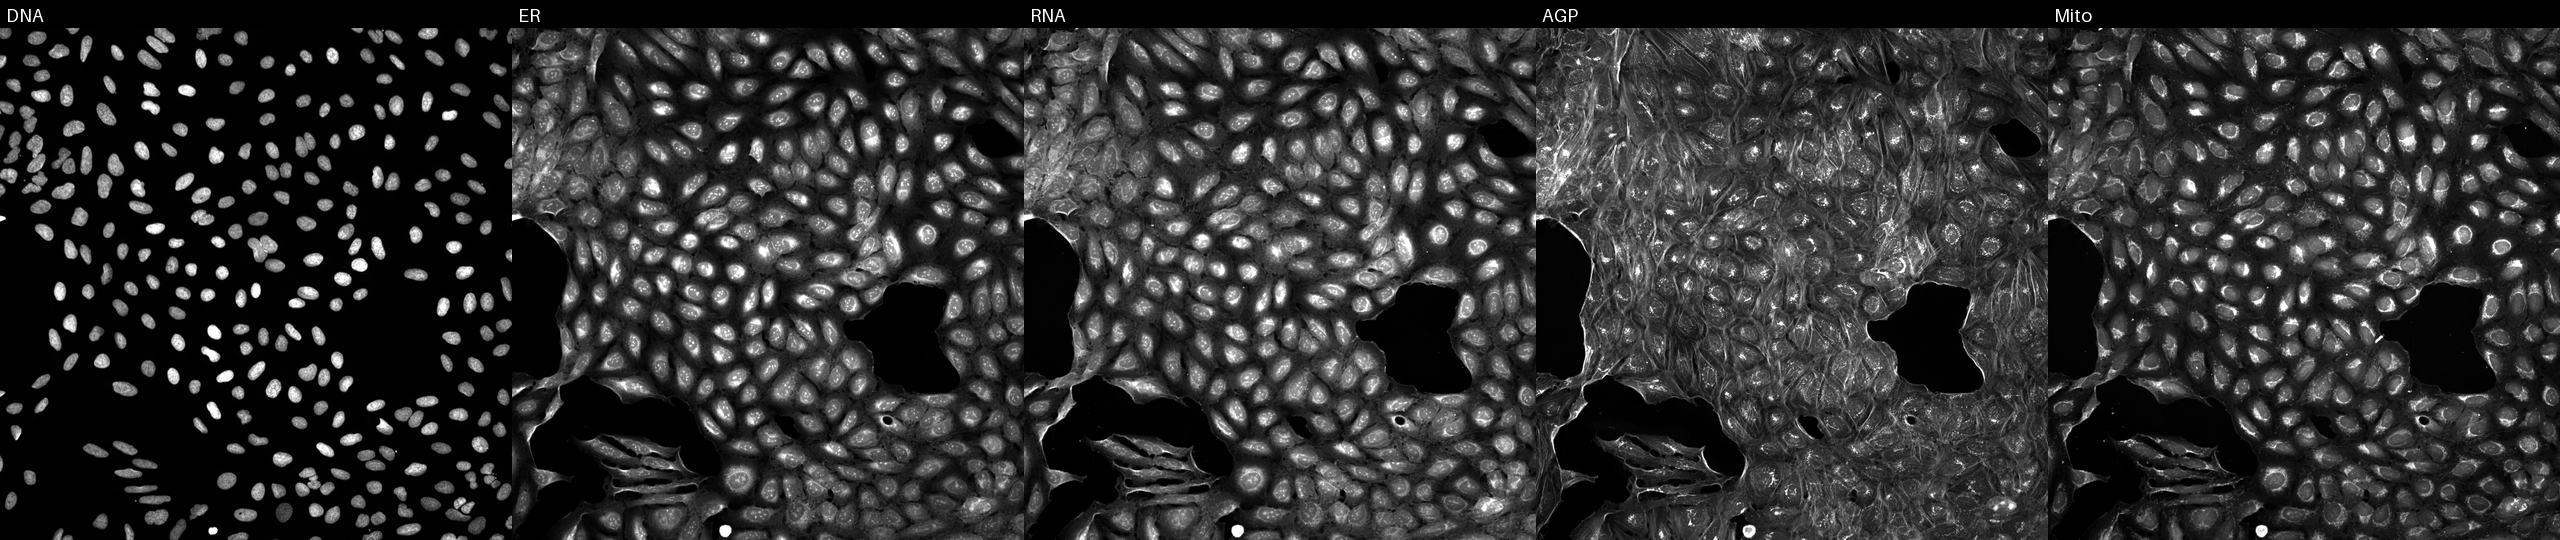
JUMP Cell Painting — COMPOUND plate. U2OS cells perturbed with a small-molecule compound. From left to right: Hoechst 33342, concanavalin A, SYTO 14, phalloidin and WGA, MitoTracker.